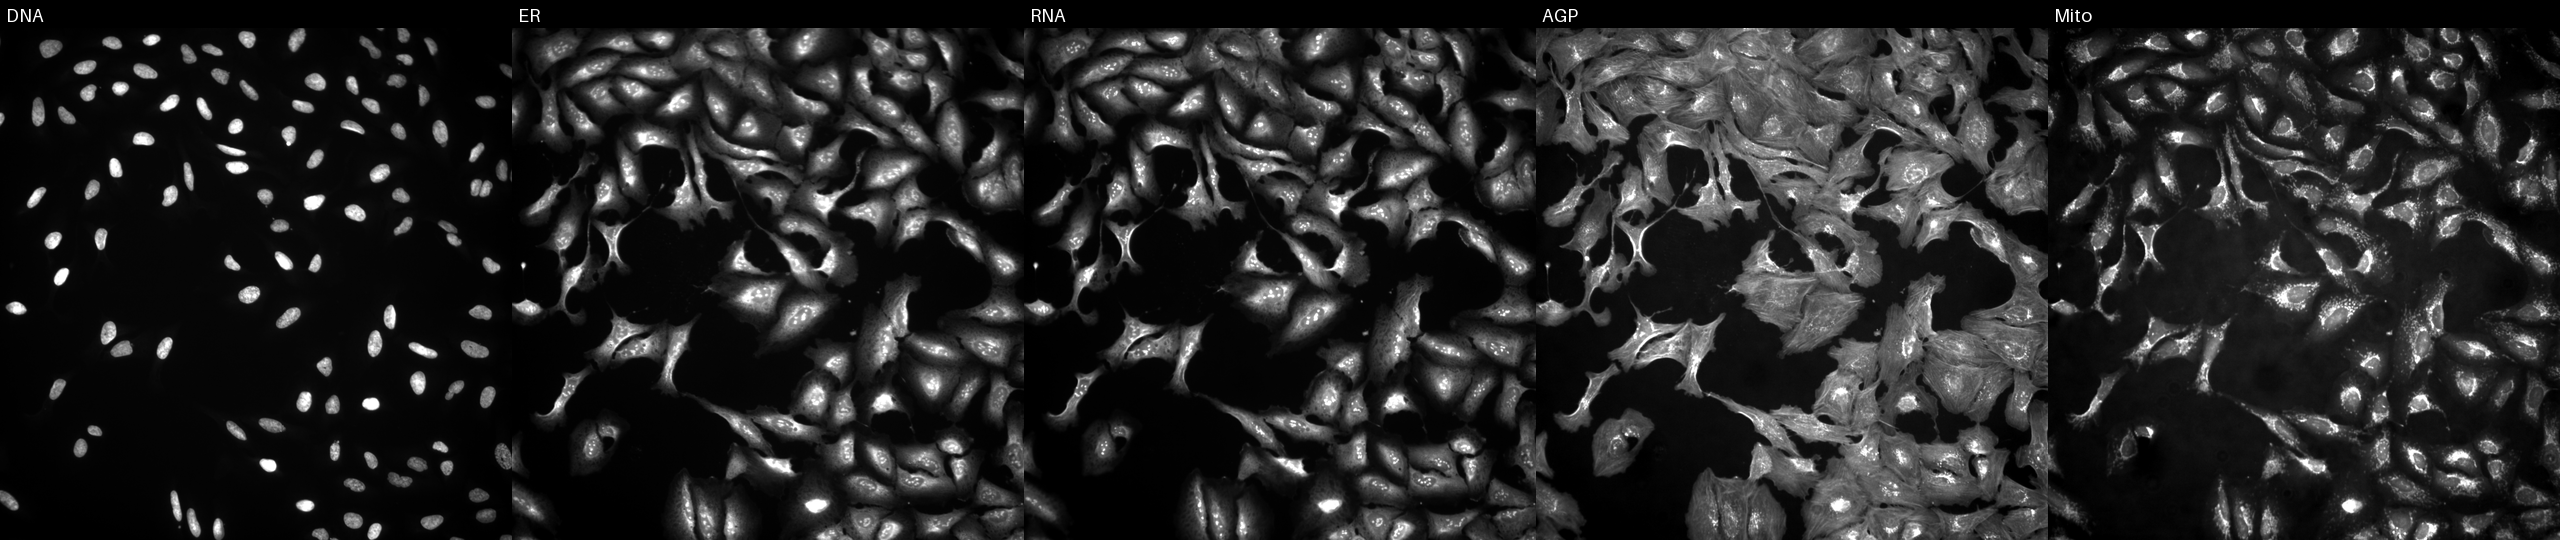
Channels (left→right): DNA (nuclei); ER (endoplasmic reticulum); RNA (nucleoli and cytoplasmic RNA); AGP (actin cytoskeleton, Golgi, and plasma membrane); Mito (mitochondria). U2OS osteosarcoma cells with LOC105371493 overexpressed (ORF) (JUMP id JCP2022_909557). Cell Painting assay, JUMP-CP dataset.